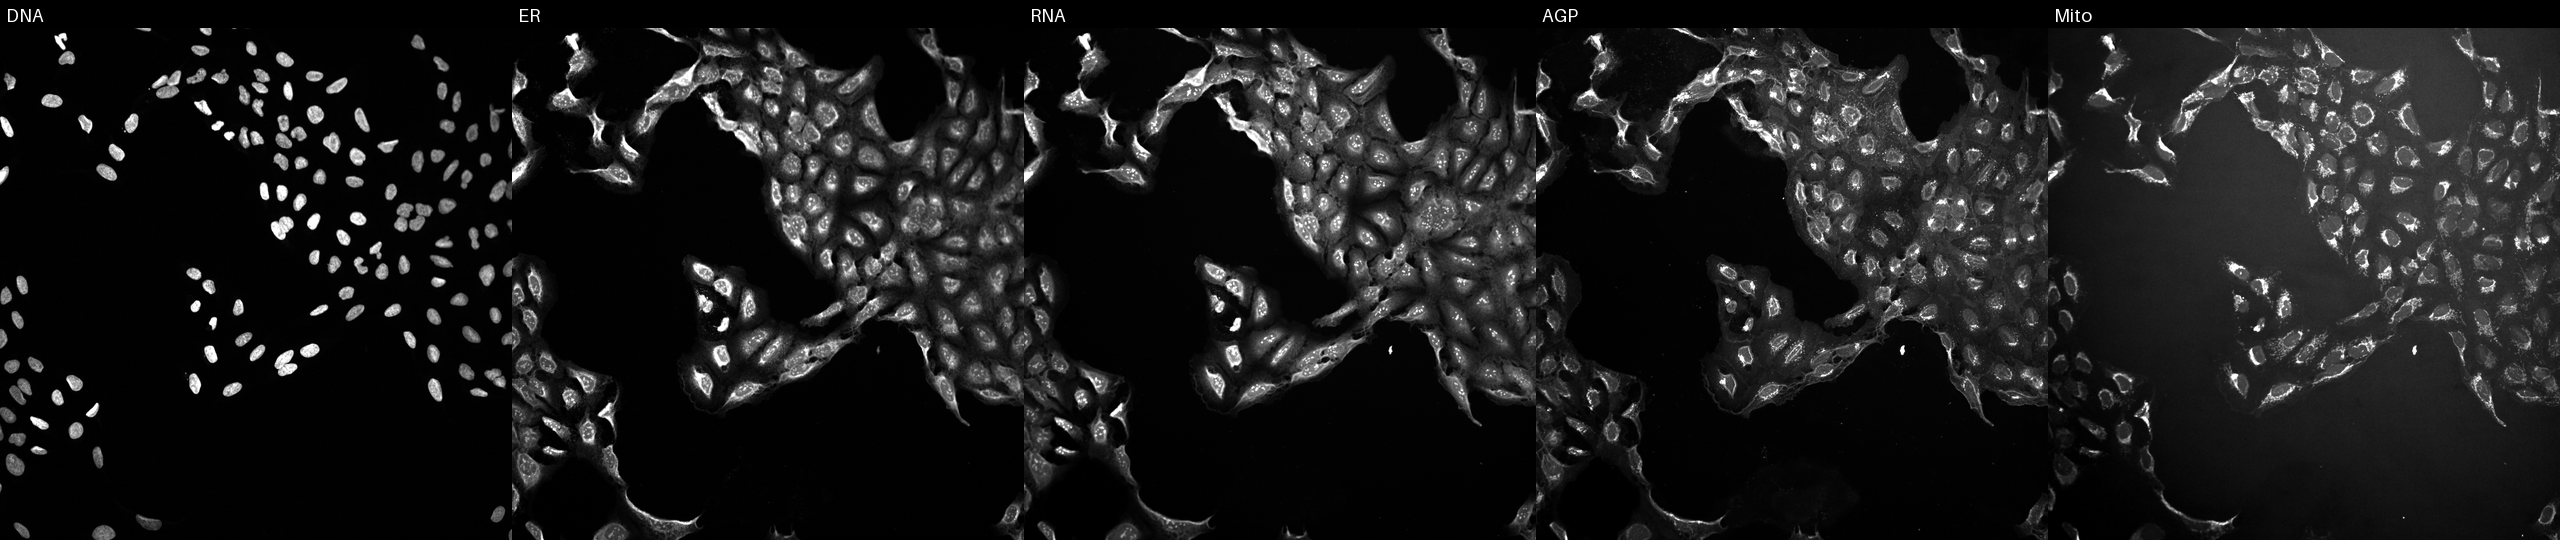
This image strip shows the five Cell Painting channels for a single field of U2OS cells perturbed with a small-molecule compound (InChIKey ZJVFLBOZORBYFE-UHFFFAOYSA-N) (JUMP id JCP2022_113779). The five panels, left to right, show DNA, ER, RNA, AGP, and Mito. Source 10, plate Dest210803-153958, well D01.